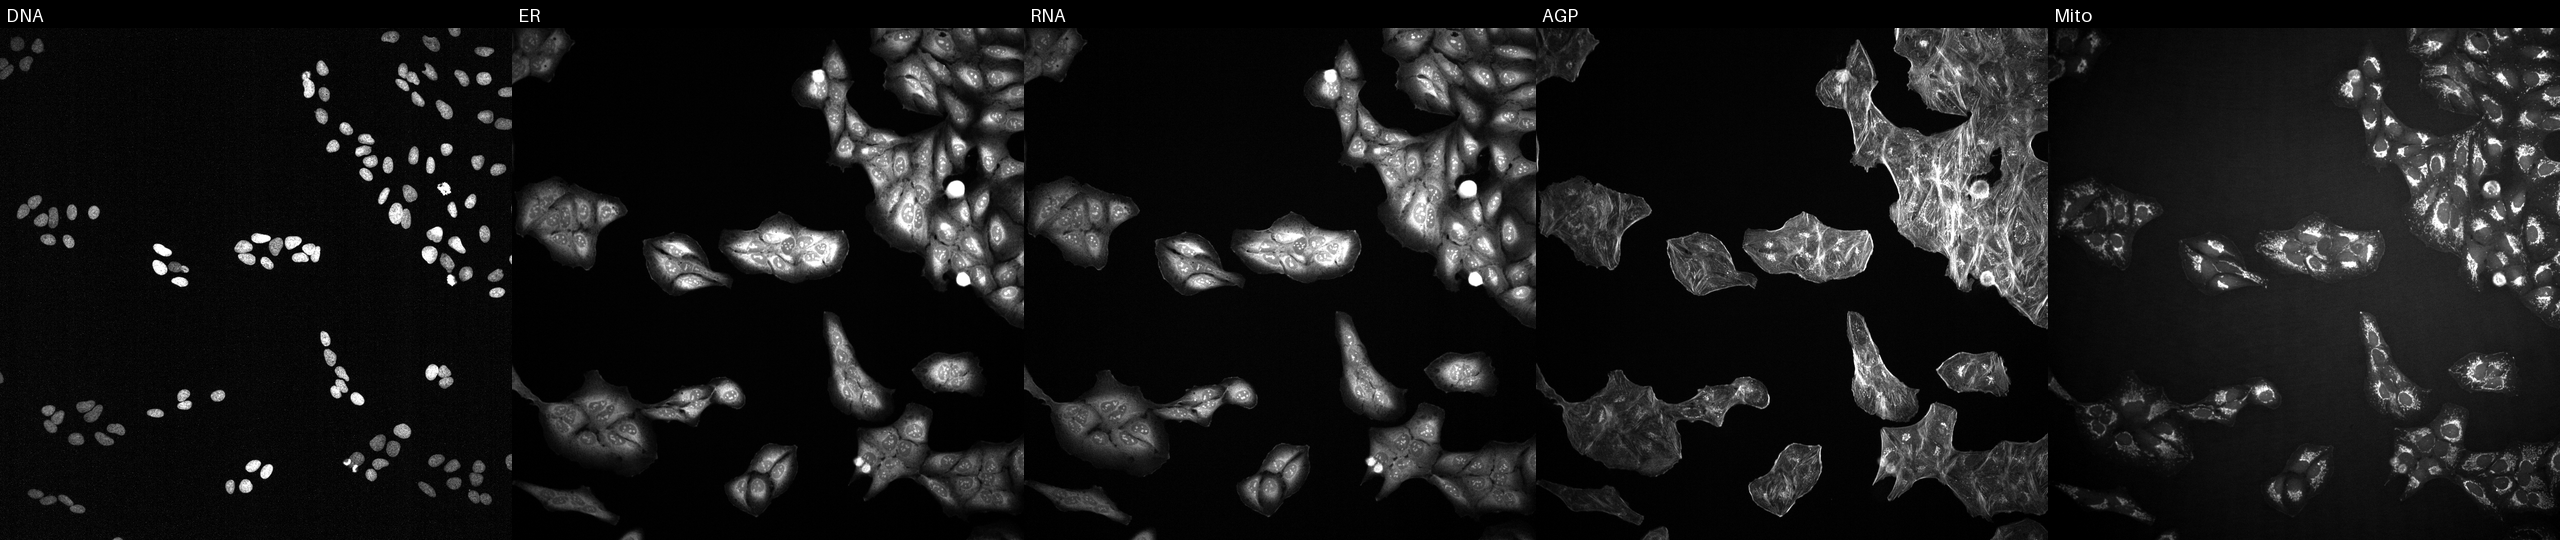
Five-channel Cell Painting image of U2OS cells perturbed with a small-molecule compound (JUMP id JCP2022_015955). Channels (left→right): DNA (nuclei); ER (endoplasmic reticulum); RNA (nucleoli and cytoplasmic RNA); AGP (actin cytoskeleton, Golgi, and plasma membrane); Mito (mitochondria).